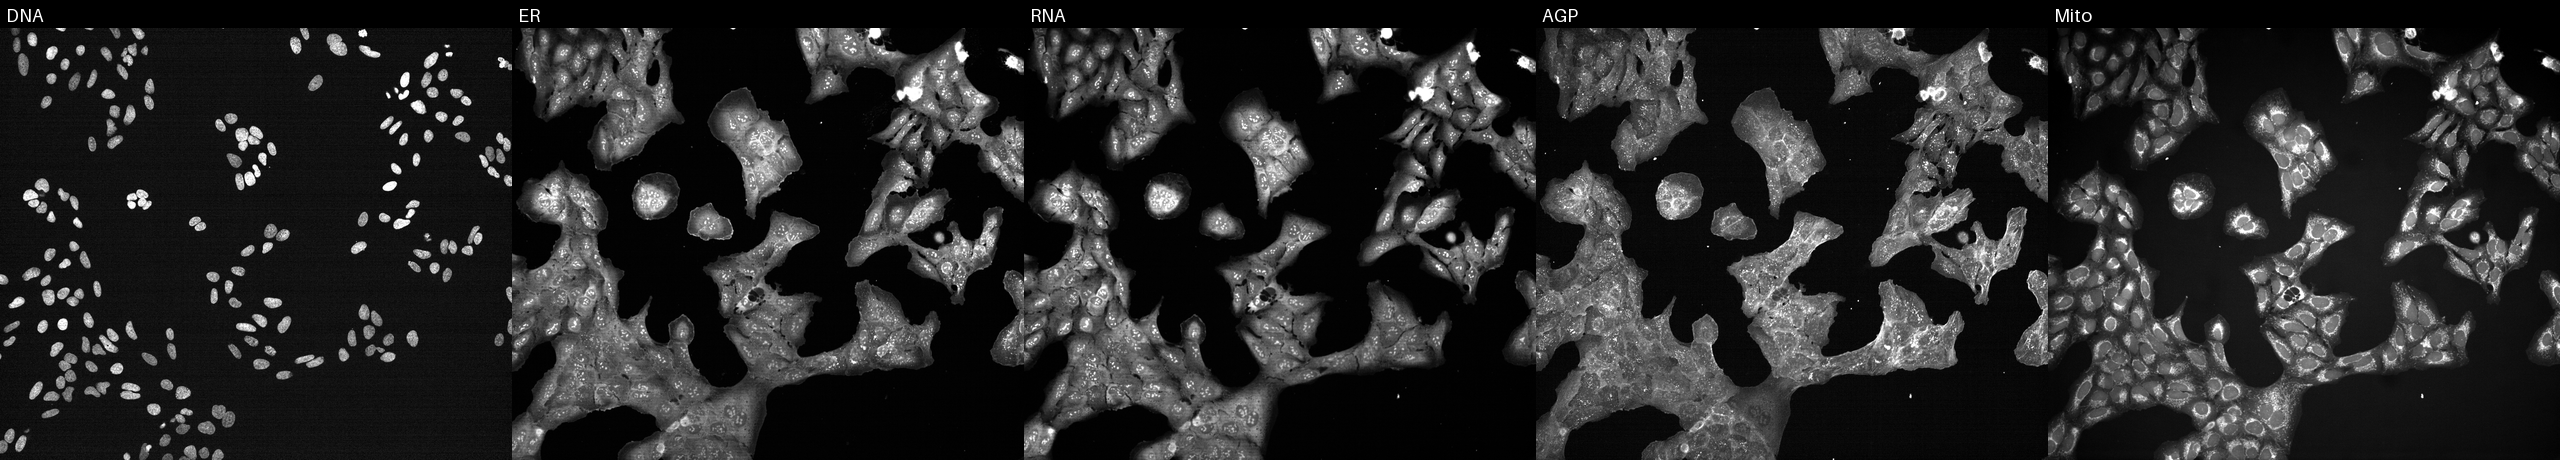
High-content fluorescence microscopy (Cell Painting). Cell line: U2OS. Perturbation: perturbed with a small-molecule compound (JUMP id JCP2022_015955). Channels (left→right): DNA, ER, RNA, AGP, and Mito.